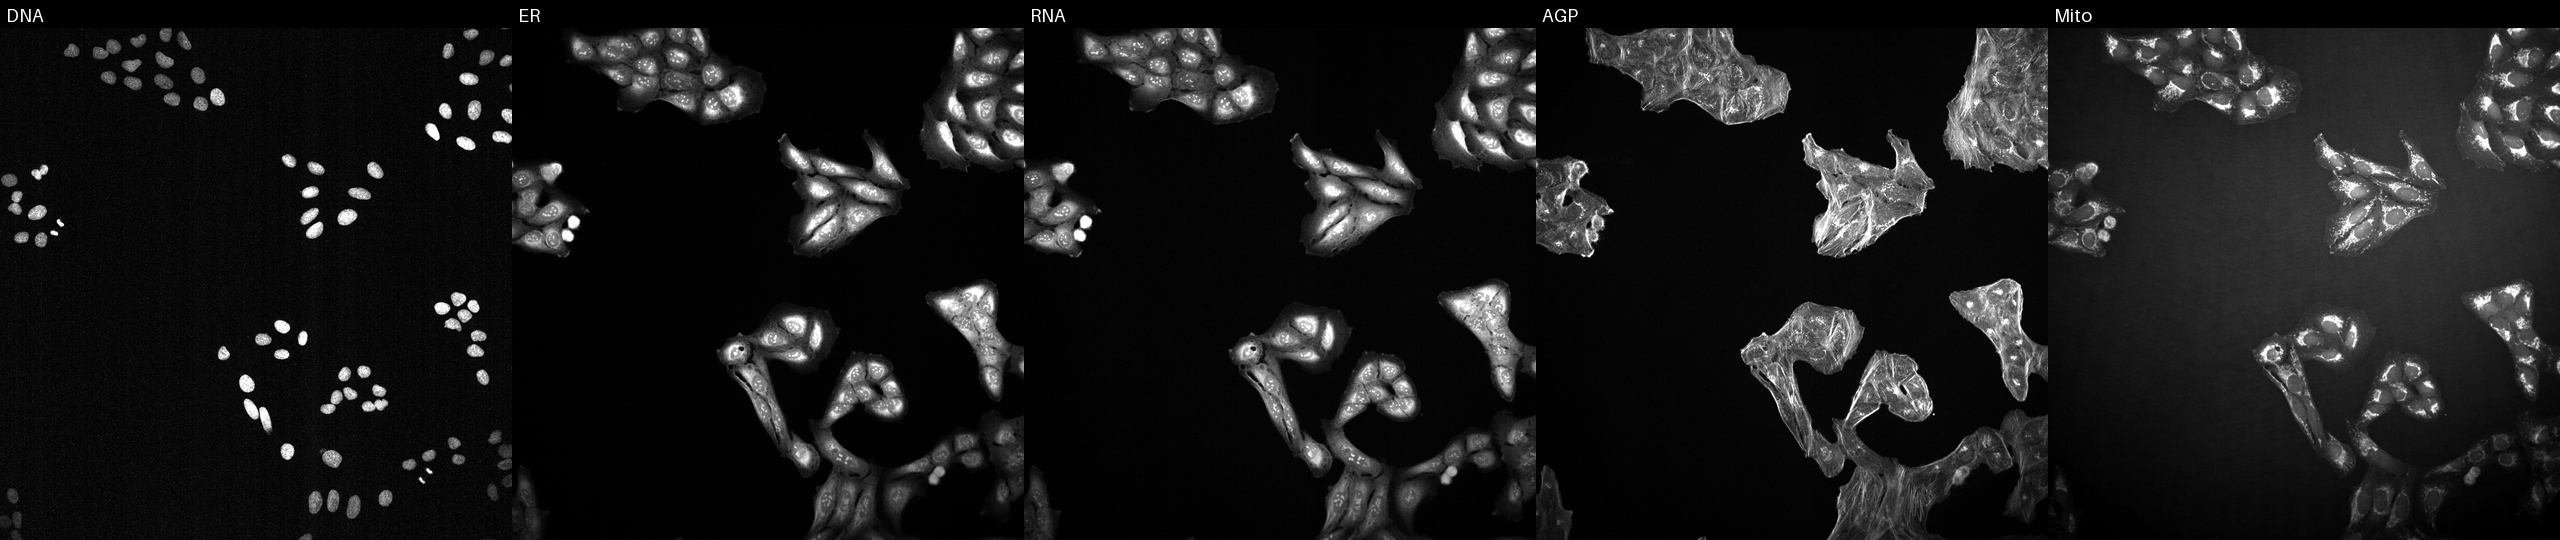
This image strip shows the five Cell Painting channels for a single field of U2OS cells perturbed with a small-molecule compound (InChIKey WLBUICQBNZXIDJ-UHFFFAOYSA-N) (JUMP id JCP2022_099471). From left to right: DNA, ER, RNA, AGP, and Mito.